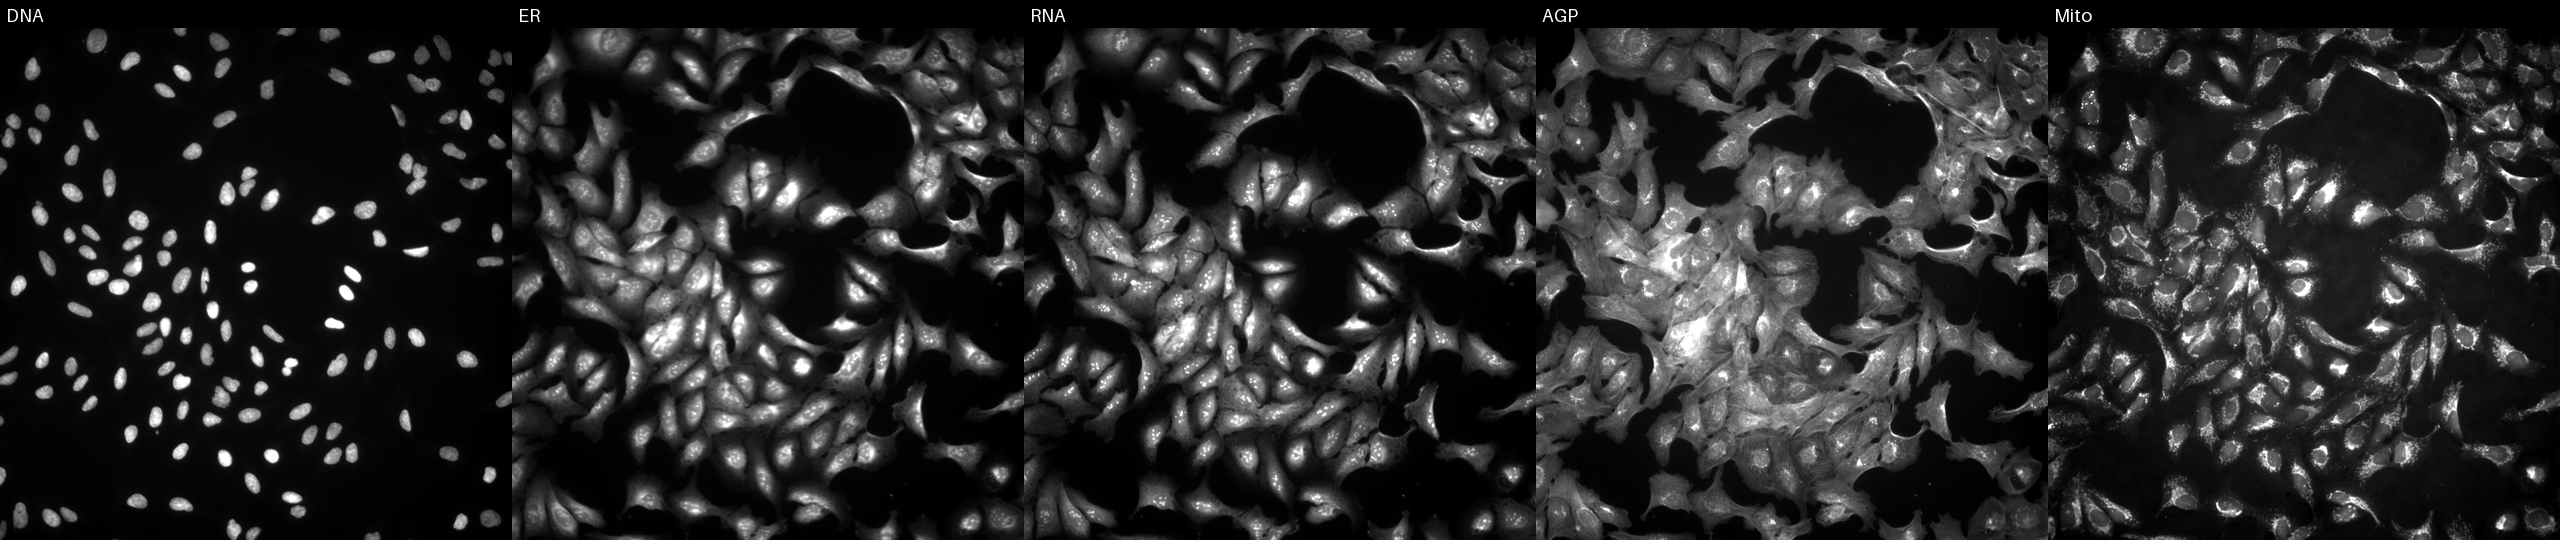
U2OS cells, Cell Painting assay, transduced with an ORF construct for P2RY2. Panels show, left to right, DNA (nuclei); ER (endoplasmic reticulum); RNA (nucleoli and cytoplasmic RNA); AGP (actin cytoskeleton, Golgi, and plasma membrane); Mito (mitochondria). Each panel is percentile-stretched 16-bit fluorescence. Source 4, plate BR00123509, well K01.